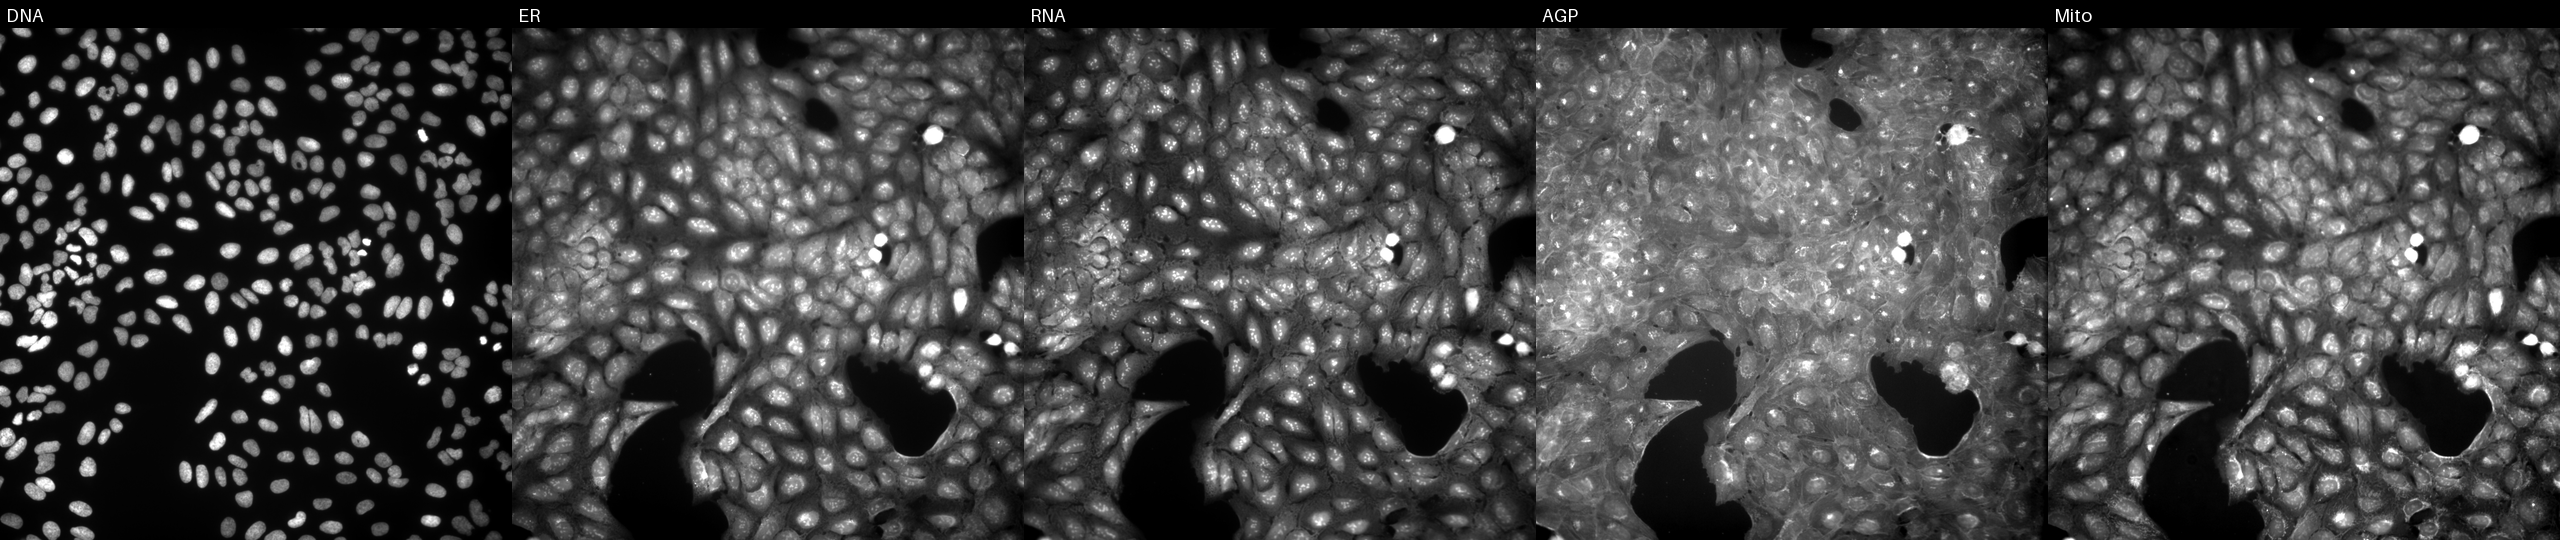
High-content fluorescence microscopy (Cell Painting). Cell line: U2OS. Perturbation: treated with a small-molecule compound (InChIKey ADUHGNOQZMBVPZ-UHFFFAOYSA-N) (JUMP id JCP2022_000734). Panels show, left to right, DNA (nuclei); ER (endoplasmic reticulum); RNA (nucleoli and cytoplasmic RNA); AGP (actin cytoskeleton, Golgi, and plasma membrane); Mito (mitochondria).